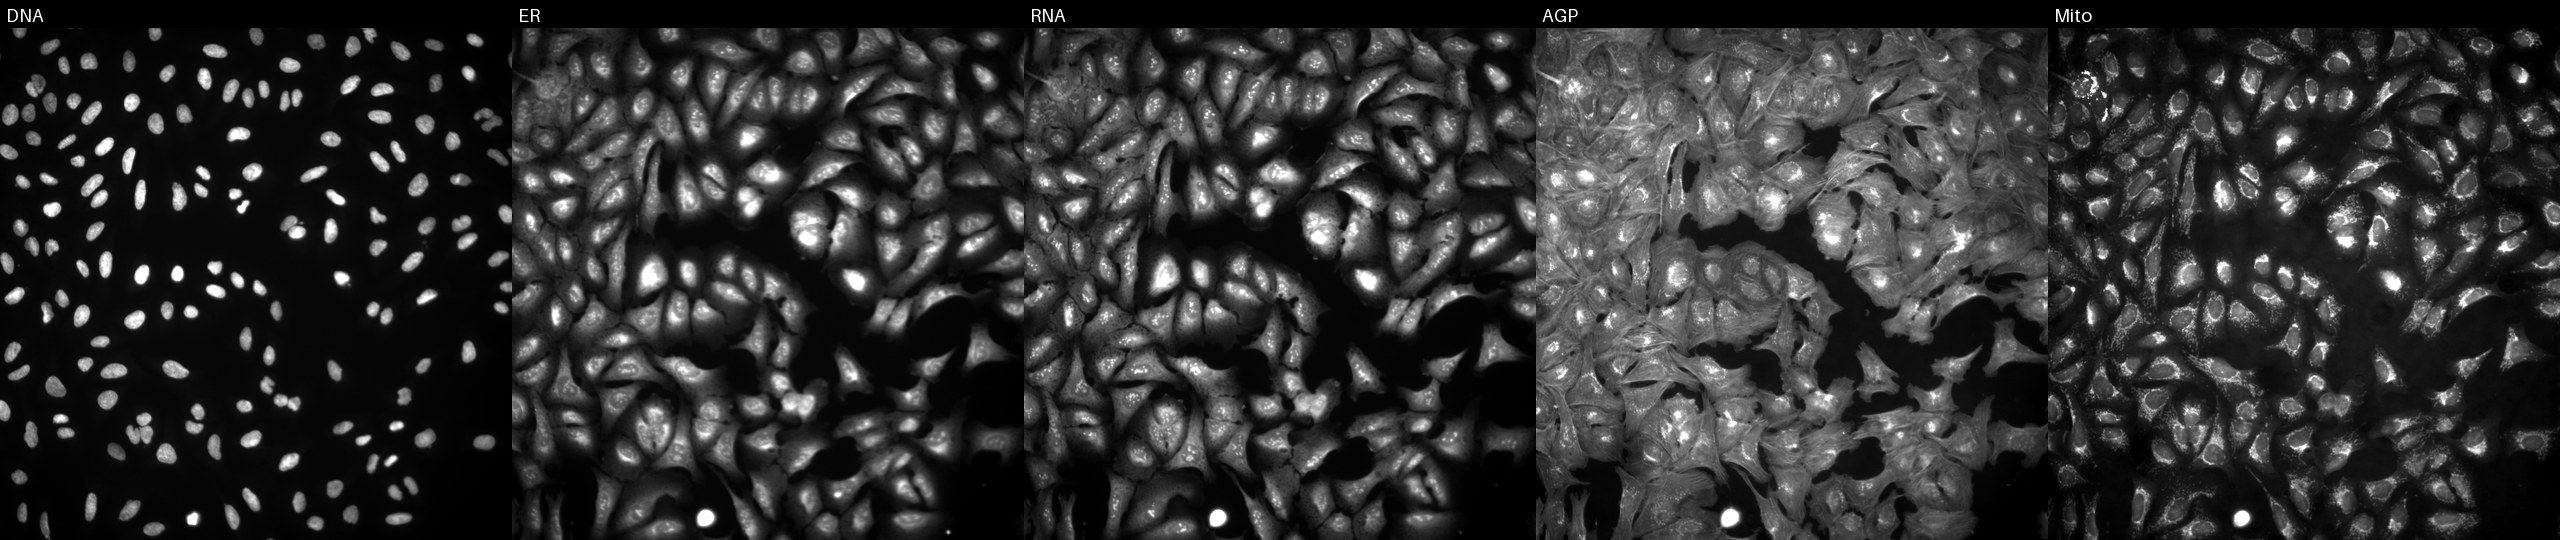
JUMP Cell Painting — ORF plate. U2OS cells transduced with an ORF construct for NOG. From left to right: Hoechst 33342, concanavalin A, SYTO 14, phalloidin and WGA, MitoTracker.